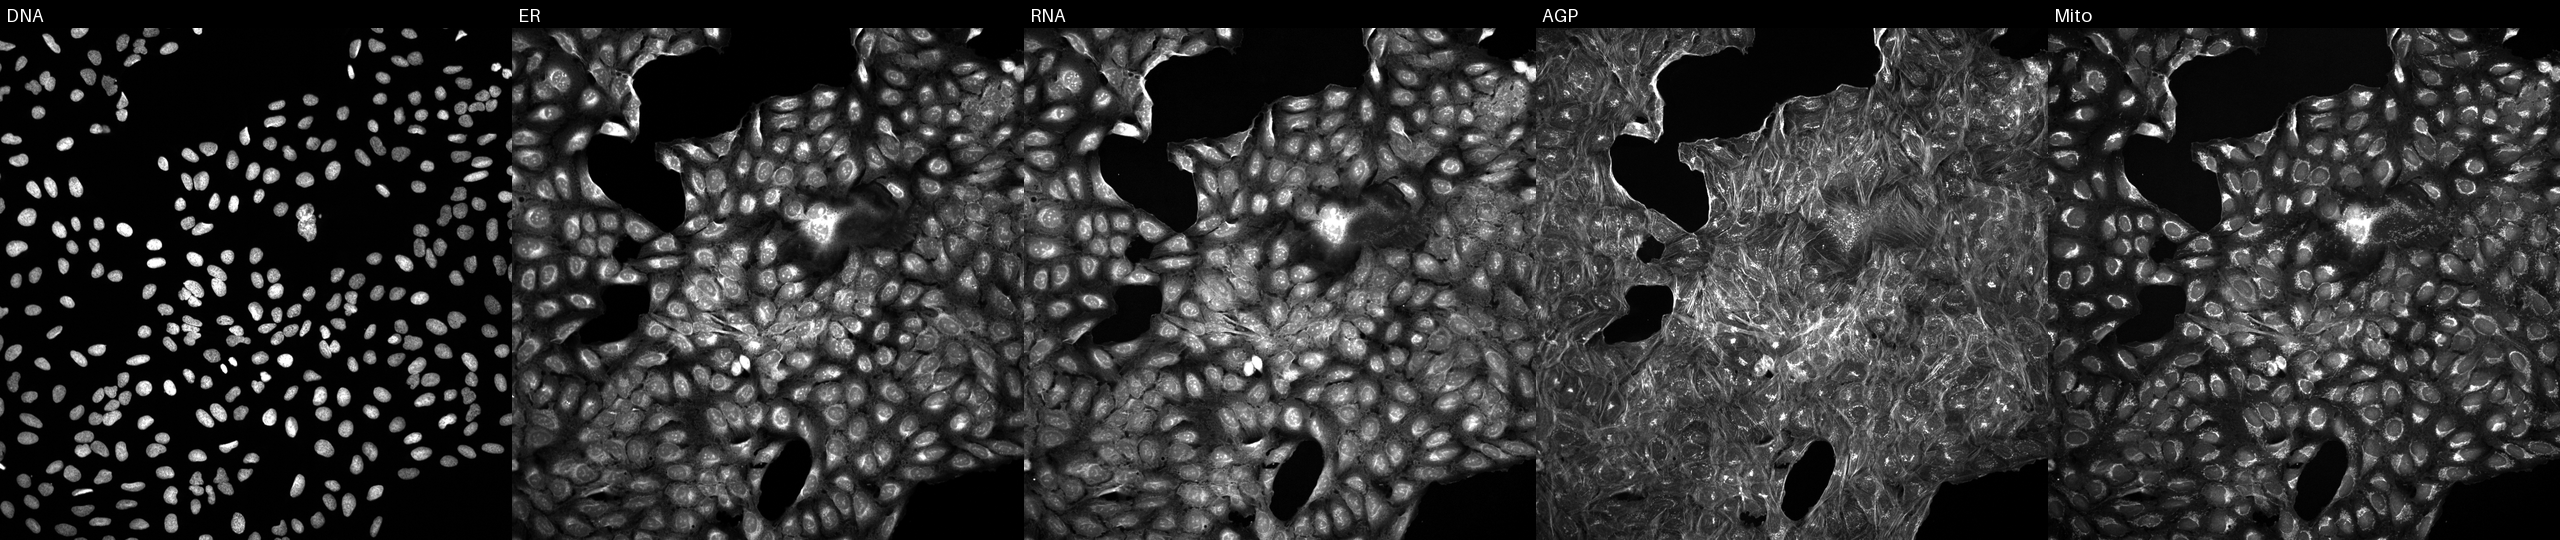
Five-channel Cell Painting image of U2OS cells exposed to DMSO alone as a negative control. Channels (left→right): DNA, ER, RNA, AGP, and Mito.